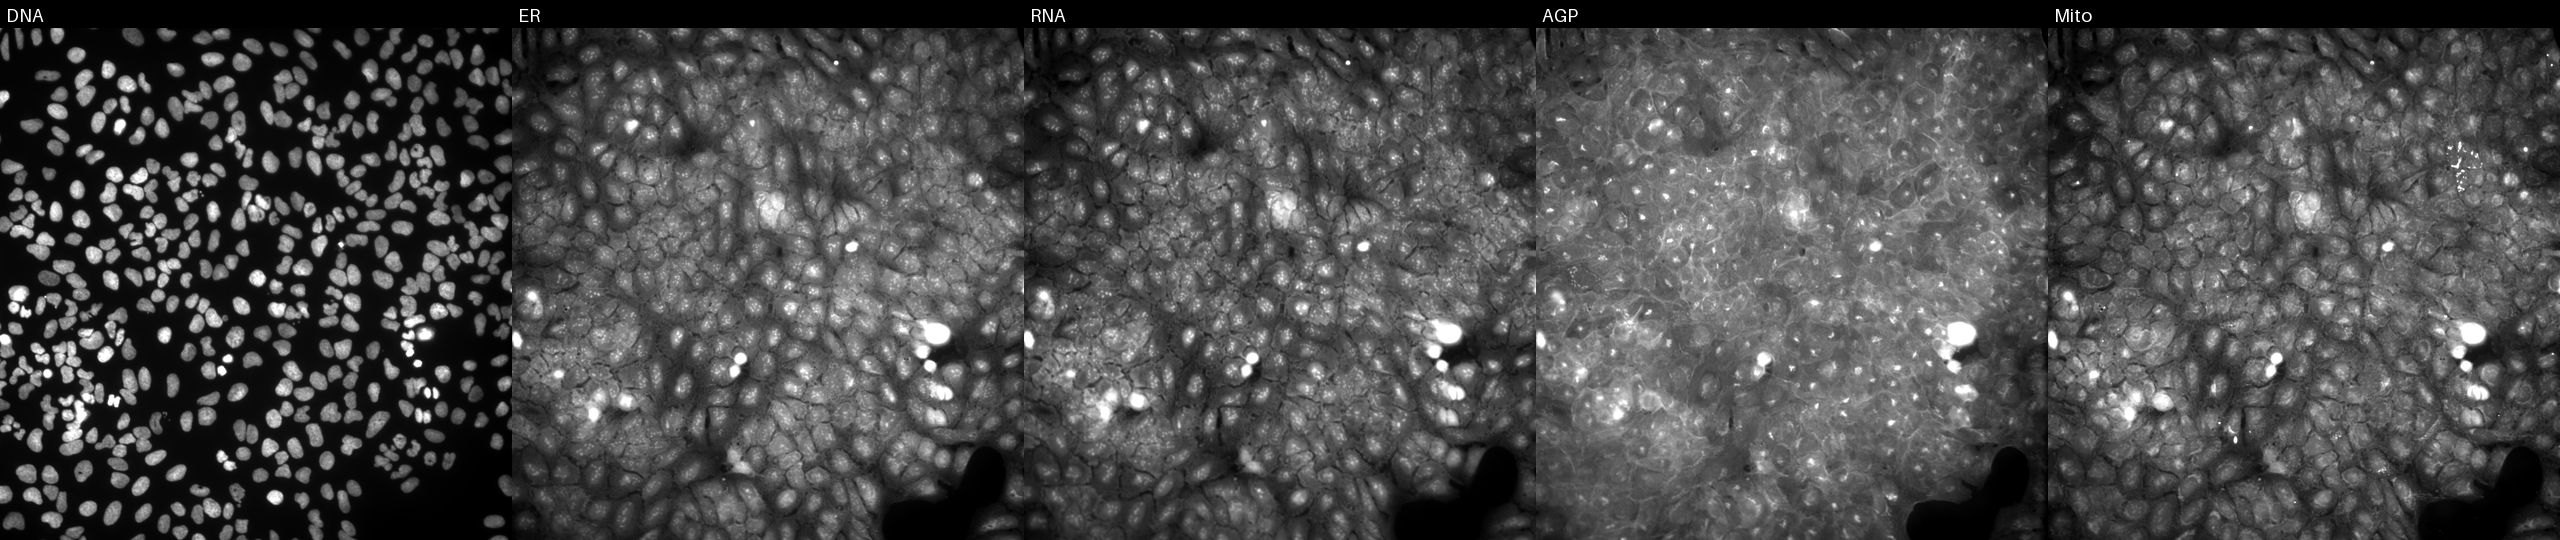
JUMP Cell Painting — COMPOUND plate. U2OS cells perturbed with a small-molecule compound (InChIKey LBSNSOWJLIAIRF-UHFFFAOYSA-N) (JUMP id JCP2022_048425). Channels (left→right): Hoechst 33342, concanavalin A, SYTO 14, phalloidin and WGA, MitoTracker.